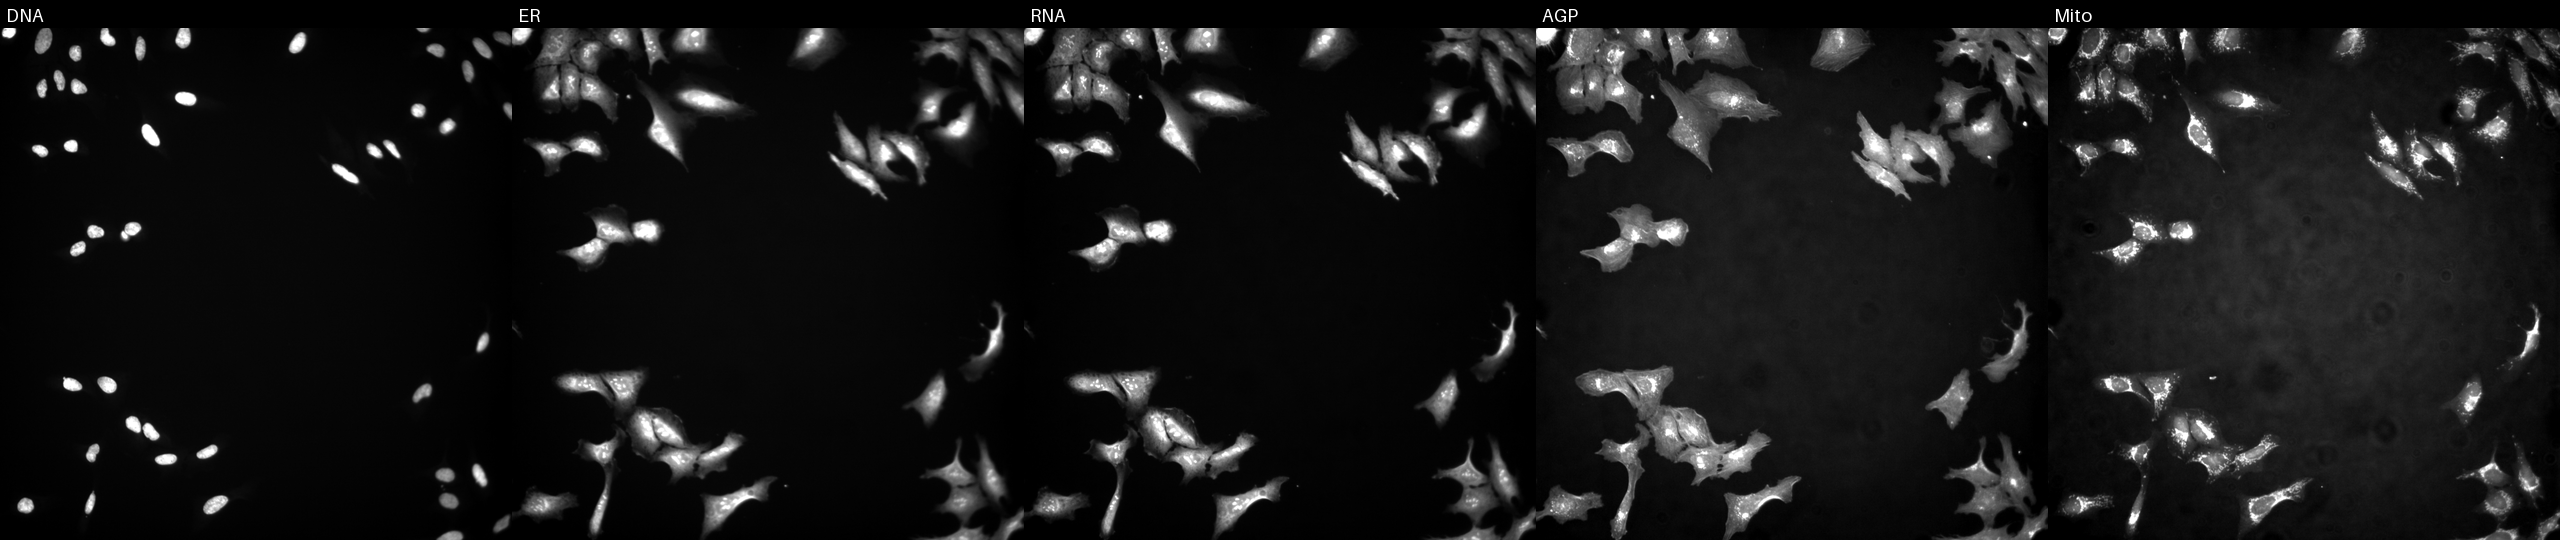
JUMP Cell Painting — ORF plate. U2OS cells transduced with an ORF construct for CERS3. Panels show, left to right, DNA, ER, RNA, AGP, and Mito. Source 4, plate BR00117035, well L23.